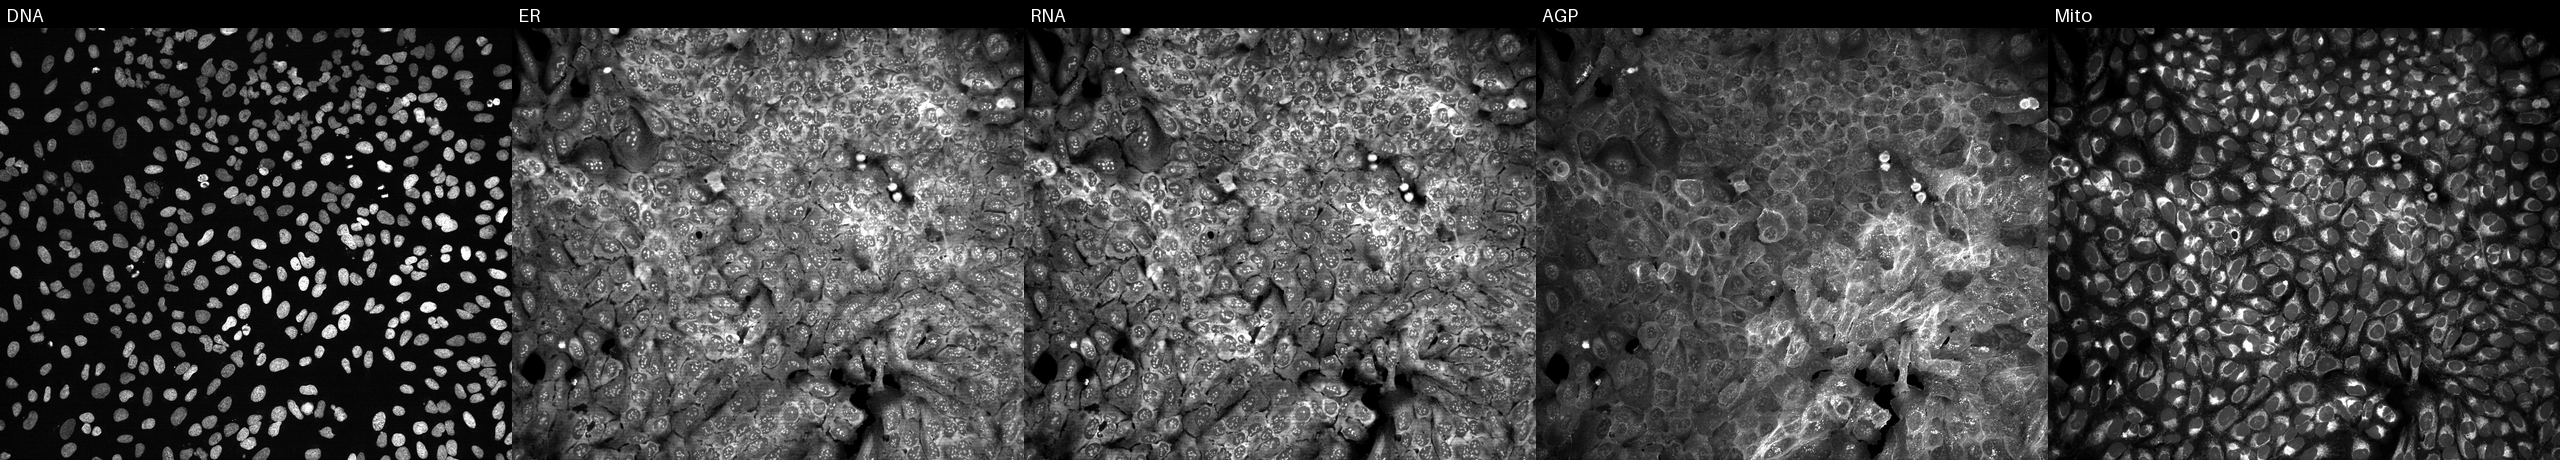
JUMP Cell Painting — CRISPR plate. U2OS cells following CRISPR knockout of MMP13. The five panels, left to right, show DNA (nuclei); ER (endoplasmic reticulum); RNA (nucleoli and cytoplasmic RNA); AGP (actin cytoskeleton, Golgi, and plasma membrane); Mito (mitochondria).